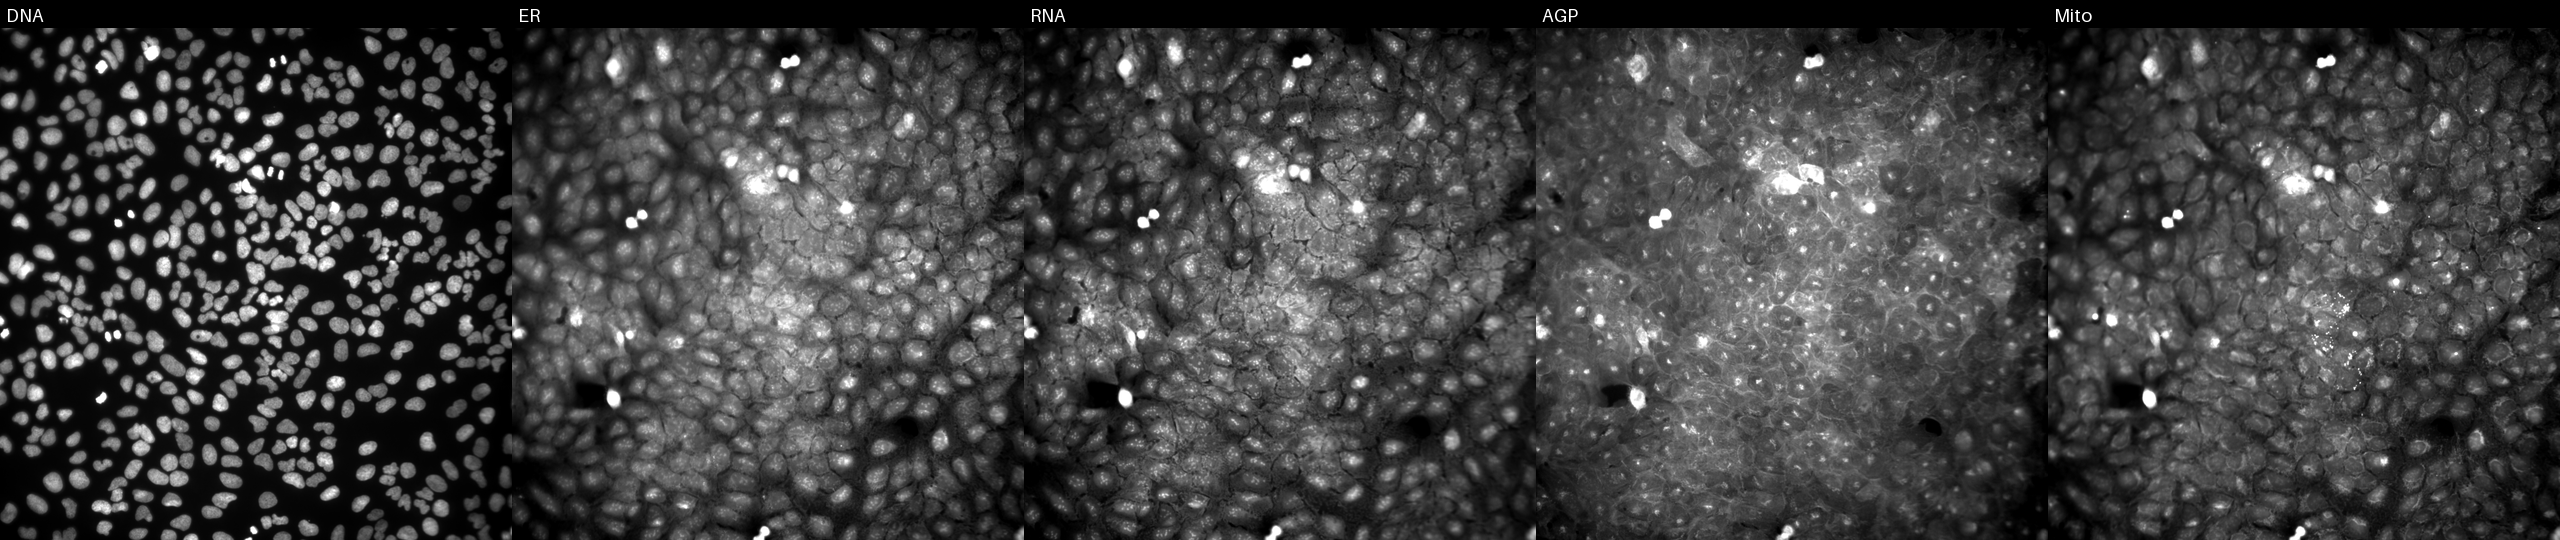
JUMP Cell Painting — COMPOUND plate. U2OS cells treated with DMSO vehicle only (negative control) (JUMP id JCP2022_033924). Channels (left→right): DNA (nuclei); ER (endoplasmic reticulum); RNA (nucleoli and cytoplasmic RNA); AGP (actin cytoskeleton, Golgi, and plasma membrane); Mito (mitochondria). Source 9, plate GR00003382, well X47.